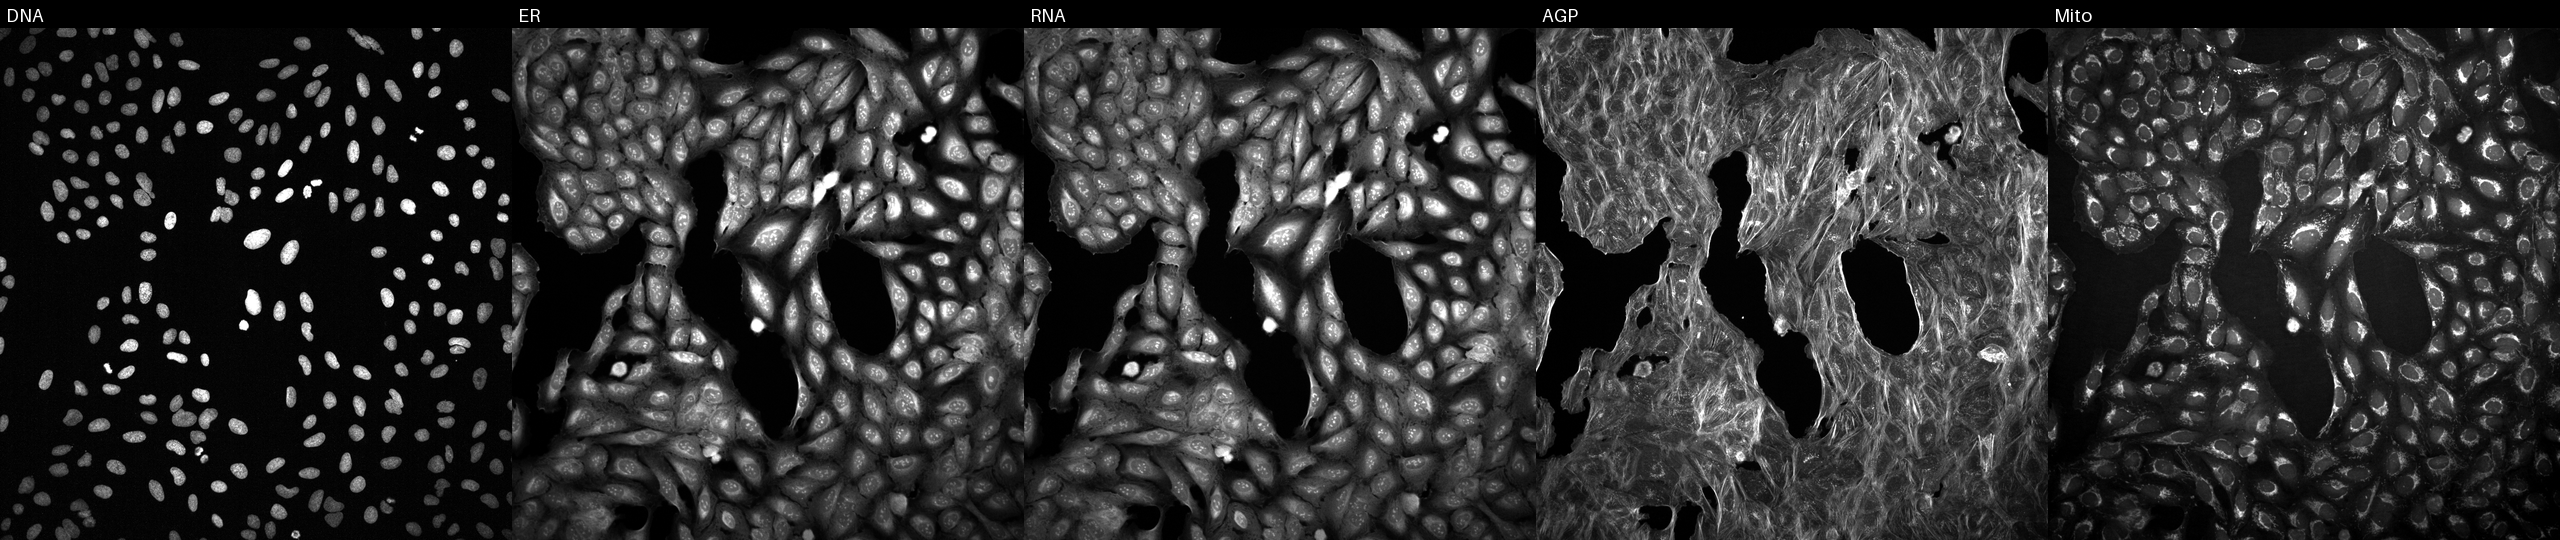
This image strip shows the five Cell Painting channels for a single field of U2OS cells with an unidentified perturbation (not annotated in JUMP metadata). Channels (left→right): DNA, ER, RNA, AGP, and Mito. Source 2, plate 1053601756, well L09.